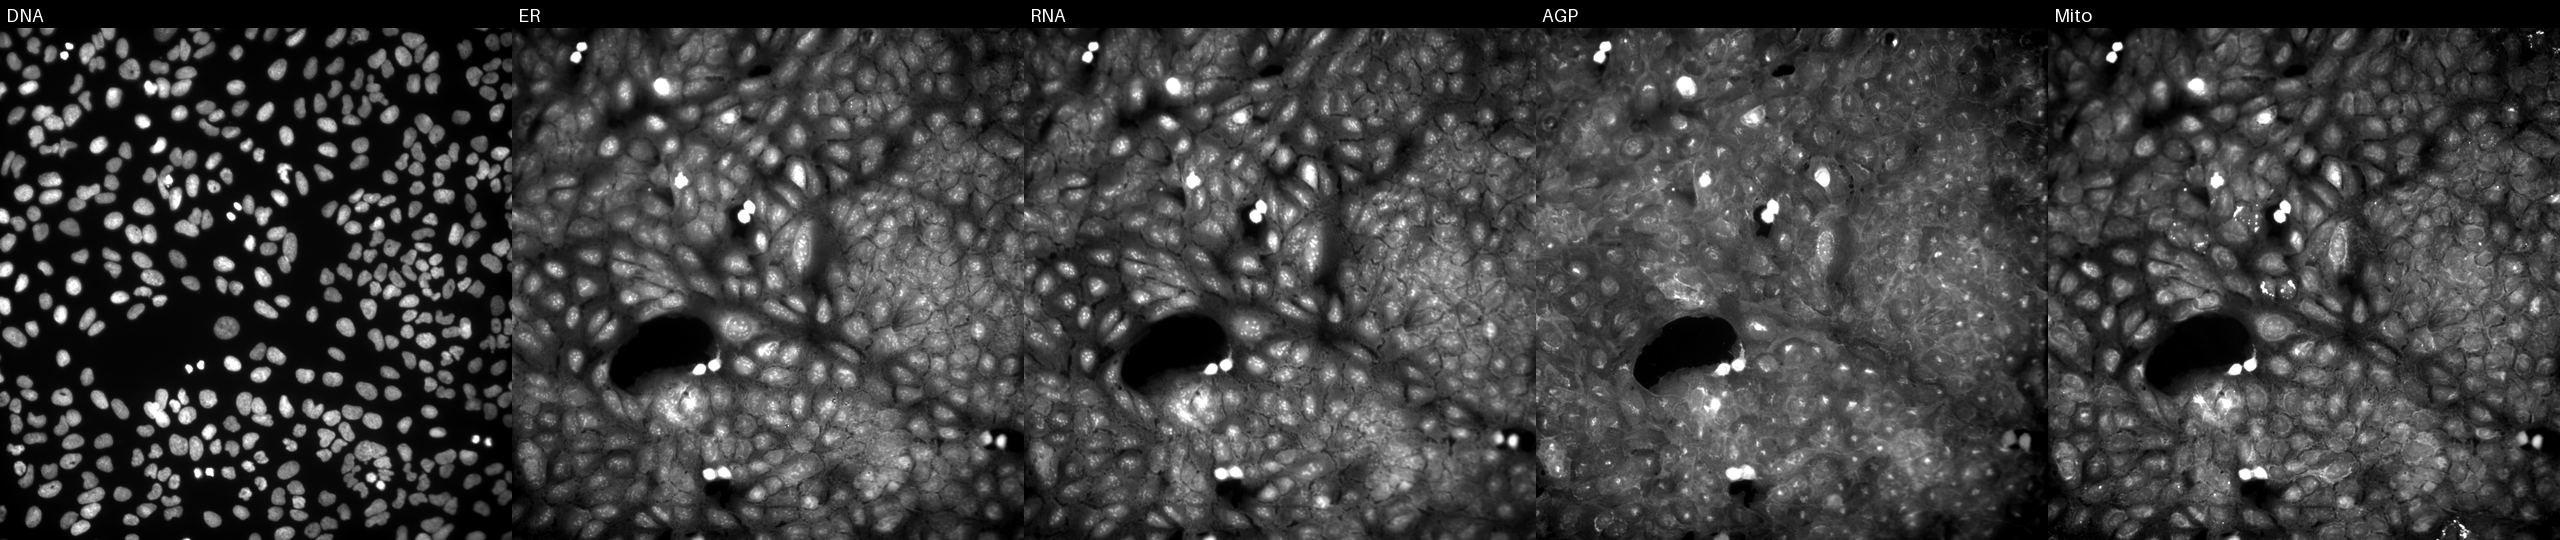
Channels (left→right): DNA (nuclei); ER (endoplasmic reticulum); RNA (nucleoli and cytoplasmic RNA); AGP (actin cytoskeleton, Golgi, and plasma membrane); Mito (mitochondria). U2OS osteosarcoma cells treated with a small-molecule compound (InChIKey LYIVLUSGSYMFIH-UHFFFAOYSA-N) [SMILES: COc1ccc(C(=O)CSc2n[nH]c(-c3ccco3)n2)cc1] (JUMP id JCP2022_052503). Cell Painting assay, JUMP-CP dataset. Source 9, plate GR00003381, well U42.